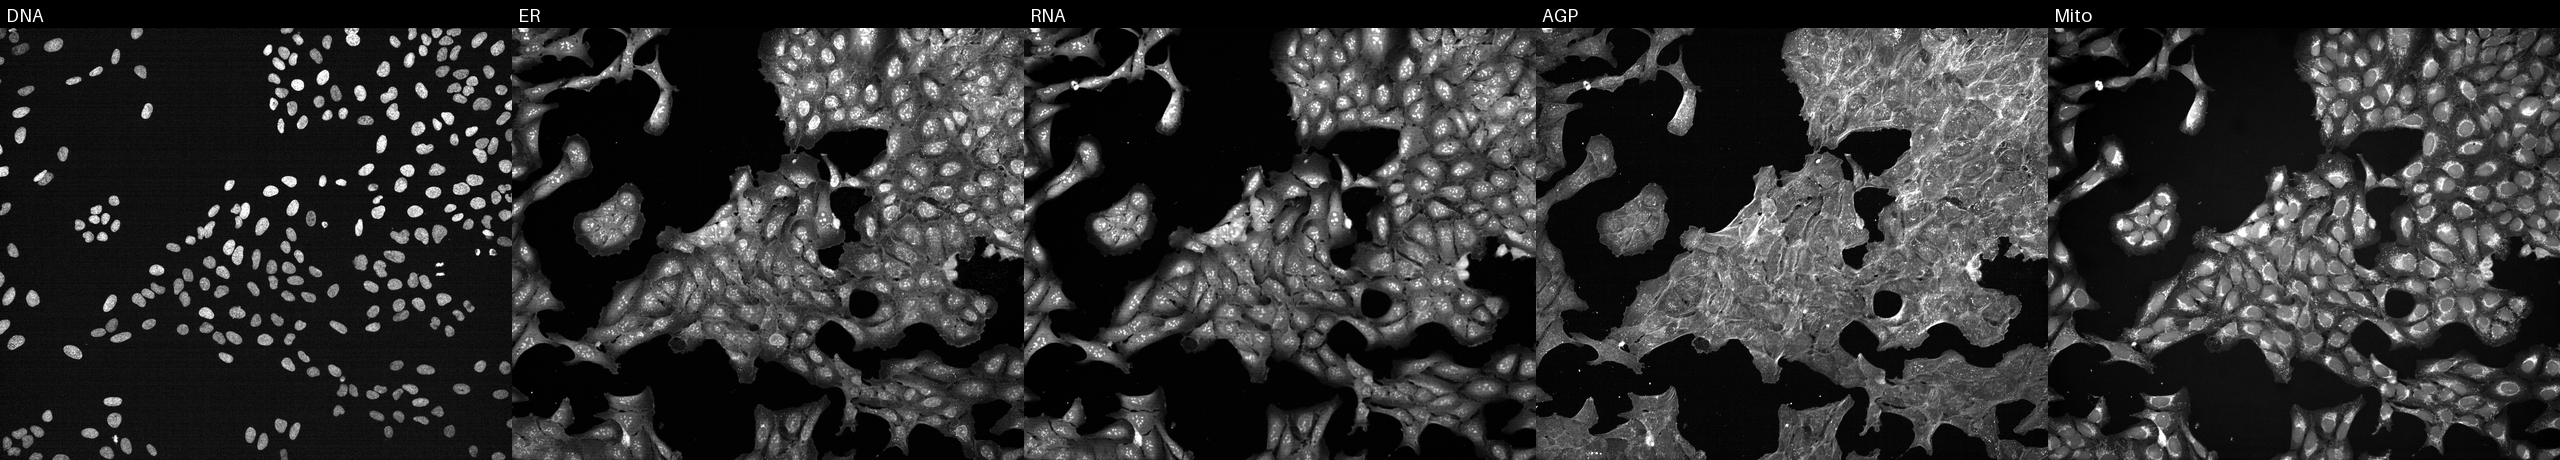
JUMP Cell Painting — TARGET2 plate. U2OS cells treated with a small-molecule compound (InChIKey NEMHKCNXXRQYRF-UHFFFAOYSA-N) (JUMP id JCP2022_058461). Panels show, left to right, Hoechst 33342, concanavalin A, SYTO 14, phalloidin and WGA, MitoTracker.